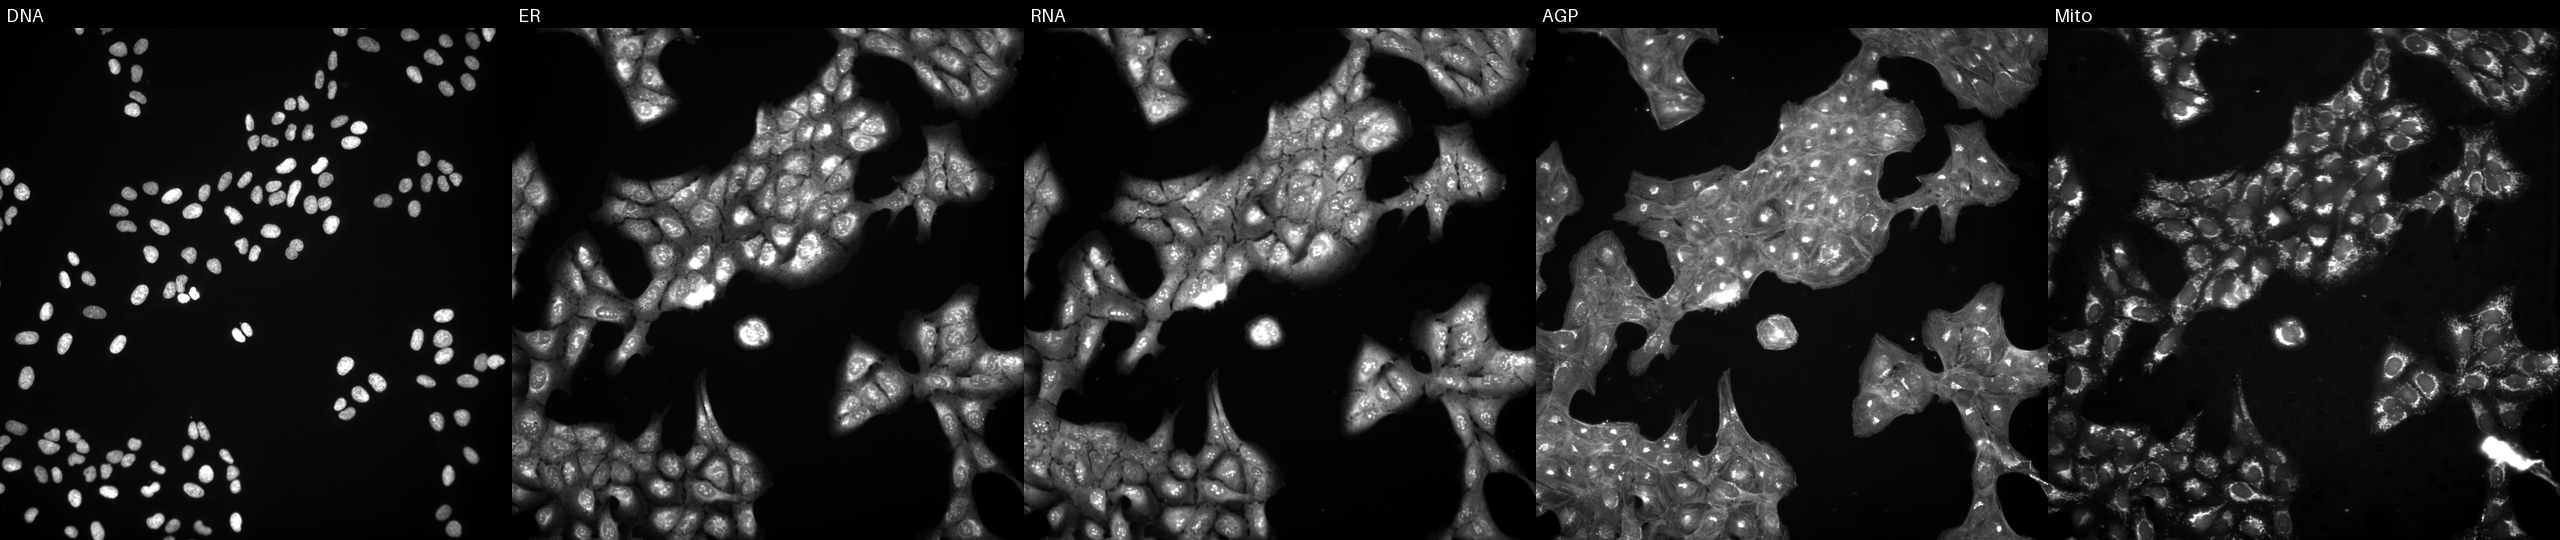
High-content fluorescence microscopy (Cell Painting). Cell line: U2OS. Perturbation: exposed to a small-molecule compound [SMILES: CCCCCCCCC=CCCCCCCCC(=O)NC(CO)Cc1ccc(O)cc1]. From left to right: DNA (nuclei); ER (endoplasmic reticulum); RNA (nucleoli and cytoplasmic RNA); AGP (actin cytoskeleton, Golgi, and plasma membrane); Mito (mitochondria).